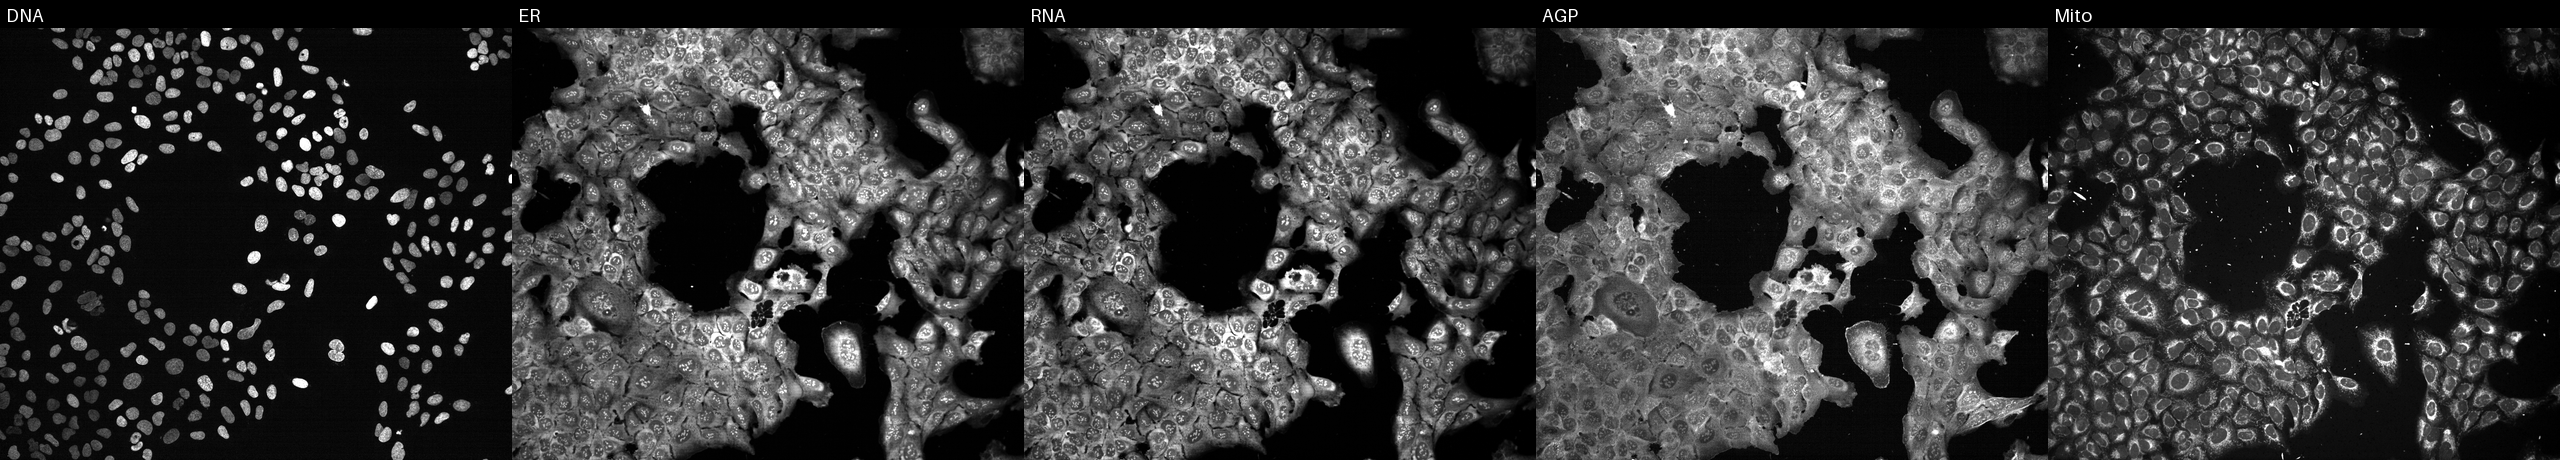
Five-channel Cell Painting image of U2OS cells following CRISPR knockout of ATP2A2 (JUMP id JCP2022_800710). The five panels, left to right, show DNA, ER, RNA, AGP, and Mito.